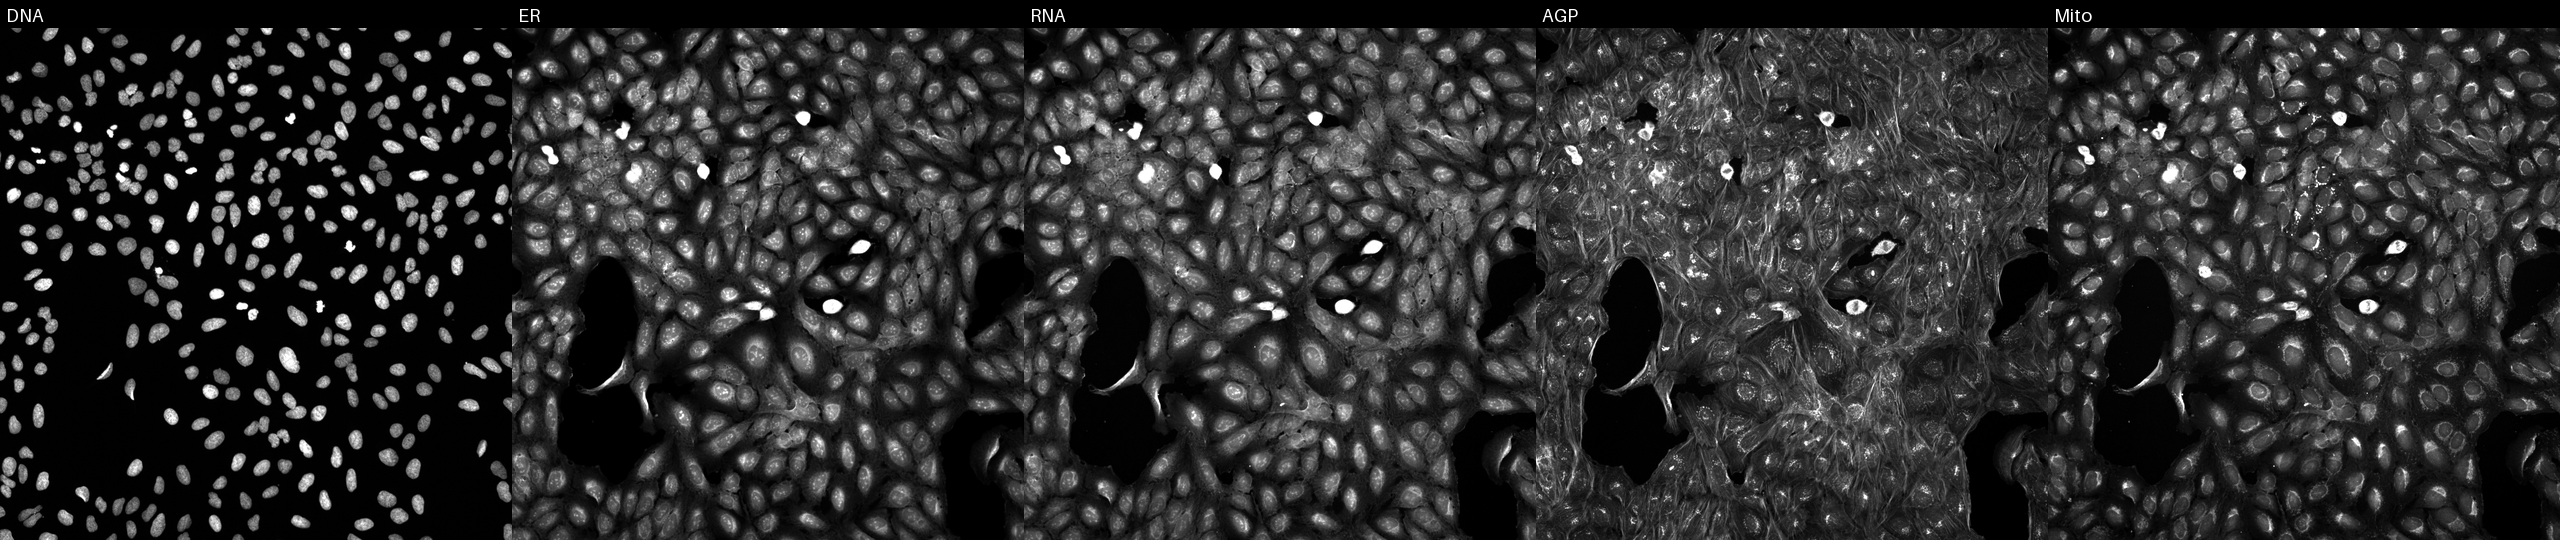
This image strip shows the five Cell Painting channels for a single field of U2OS cells treated with a small-molecule compound (InChIKey SFRFLBGFRFSEQT-UHFFFAOYSA-N) (JUMP id JCP2022_082905). The five panels, left to right, show DNA, ER, RNA, AGP, and Mito.